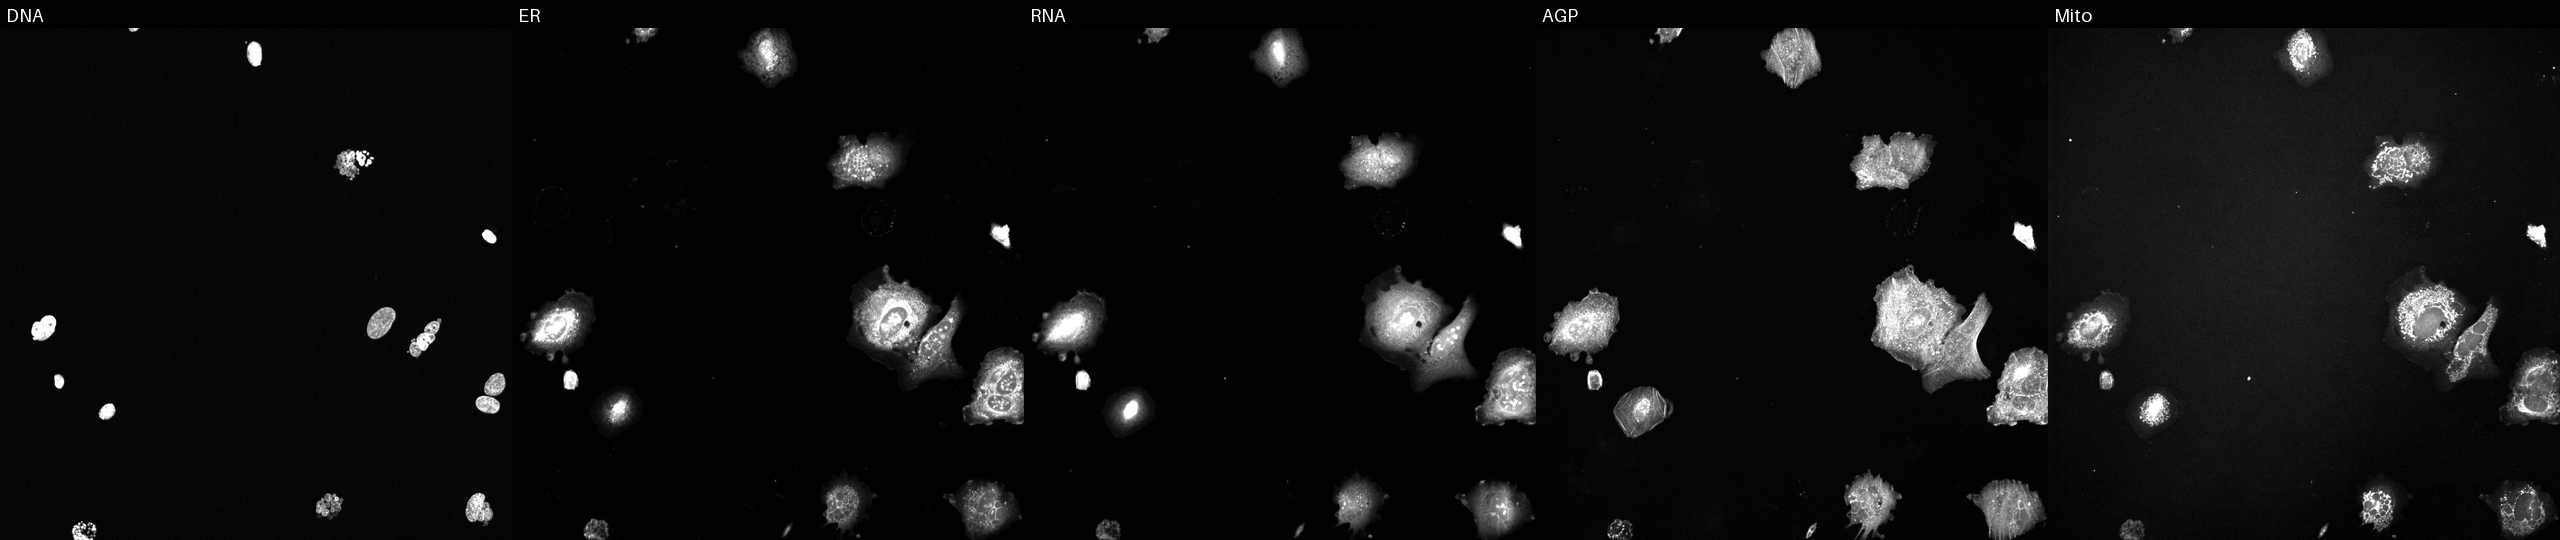
High-content fluorescence microscopy (Cell Painting). Cell line: U2OS. Perturbation: perturbed with a small-molecule compound (InChIKey VSVFLGPUZJTBSD-UHFFFAOYSA-N) [SMILES: COc1cc(OC)c(C=CS(=O)(=O)Cc2ccc(OC)c(O[PH](=O)(=O)O)c2)c(OC)c1]. Channels (left→right): DNA, ER, RNA, AGP, and Mito.